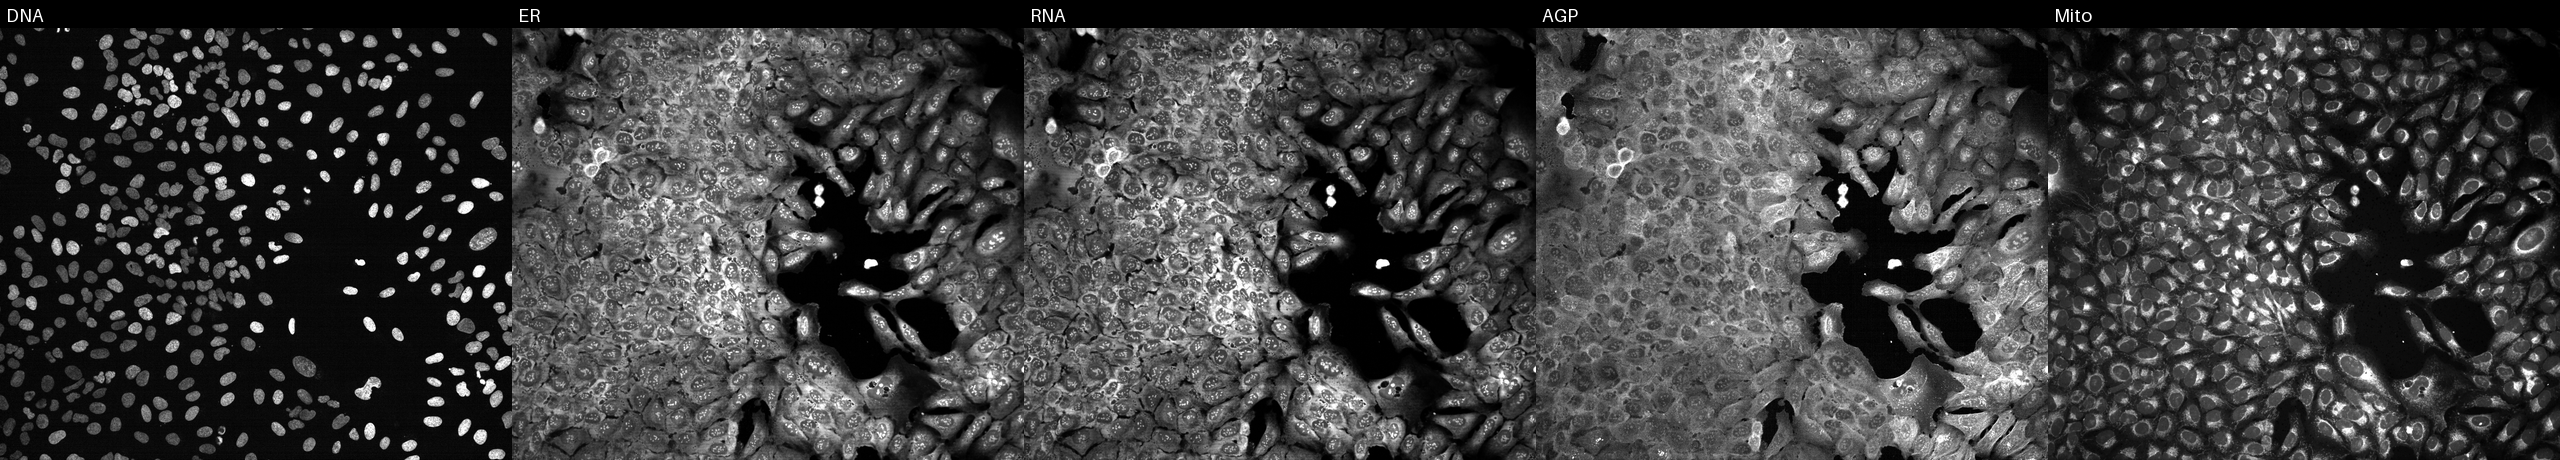
This image strip shows the five Cell Painting channels for a single field of U2OS cells CRISPR-edited to disrupt GSPT2. The five panels, left to right, show Hoechst 33342, concanavalin A, SYTO 14, phalloidin and WGA, MitoTracker.